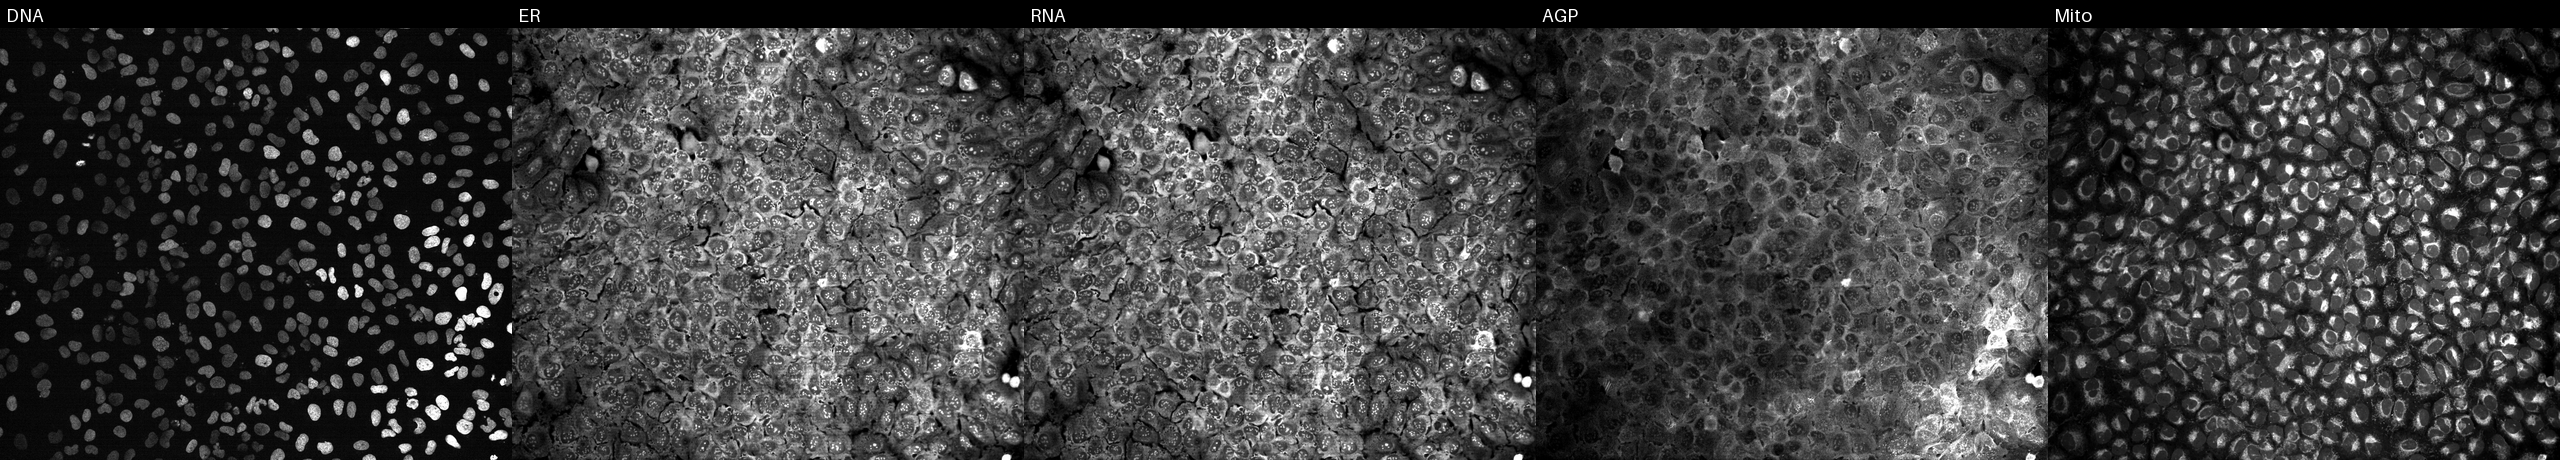
Five-channel Cell Painting image of U2OS cells with LDHAL6B knocked out by CRISPR. The five panels, left to right, show Hoechst 33342, concanavalin A, SYTO 14, phalloidin and WGA, MitoTracker.